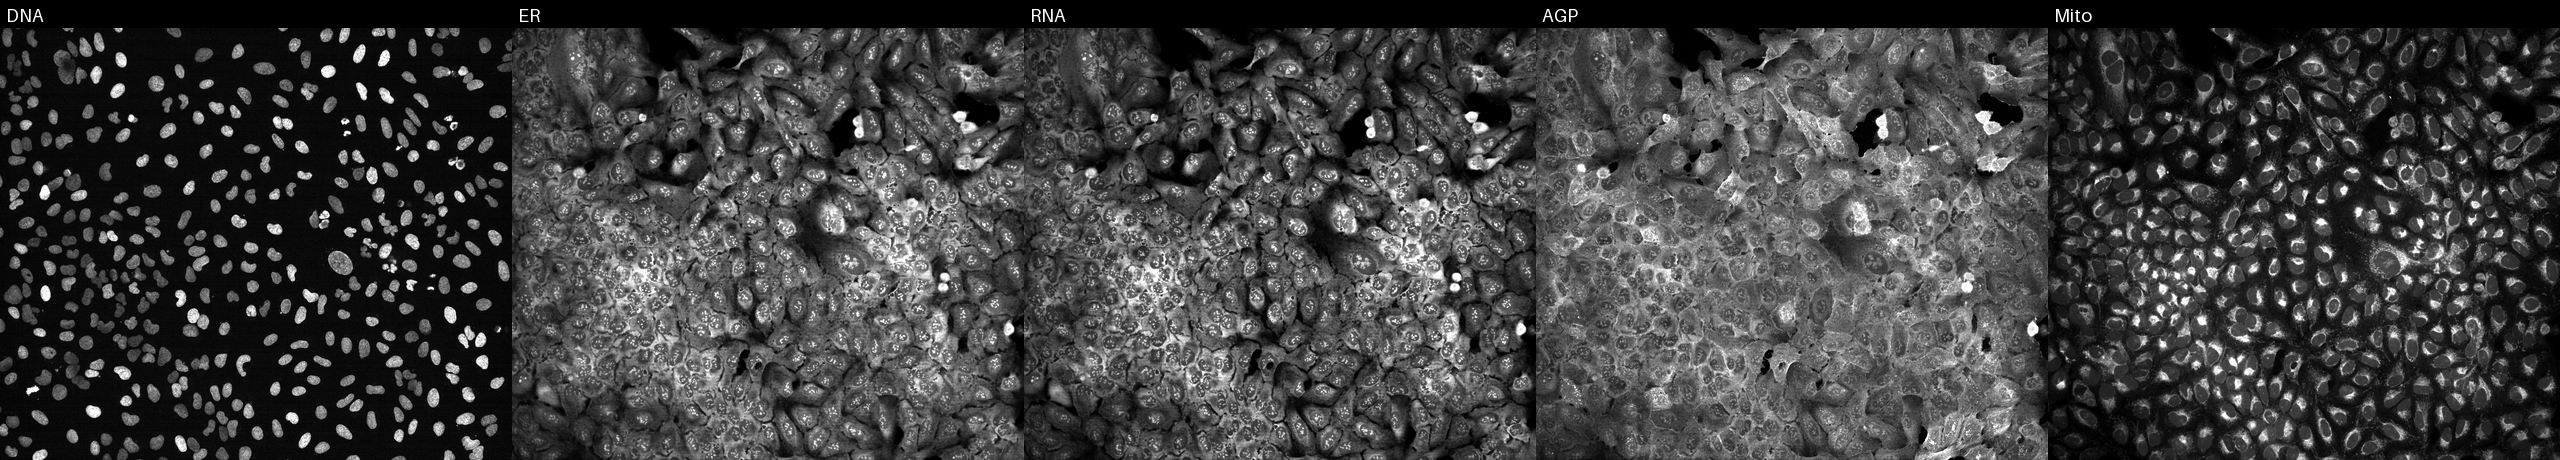
This image strip shows the five Cell Painting channels for a single field of U2OS cells following CRISPR knockout of APOBEC3B. The five panels, left to right, show DNA, ER, RNA, AGP, and Mito. Source 13, plate CP-CC9-R3-02, well E11.